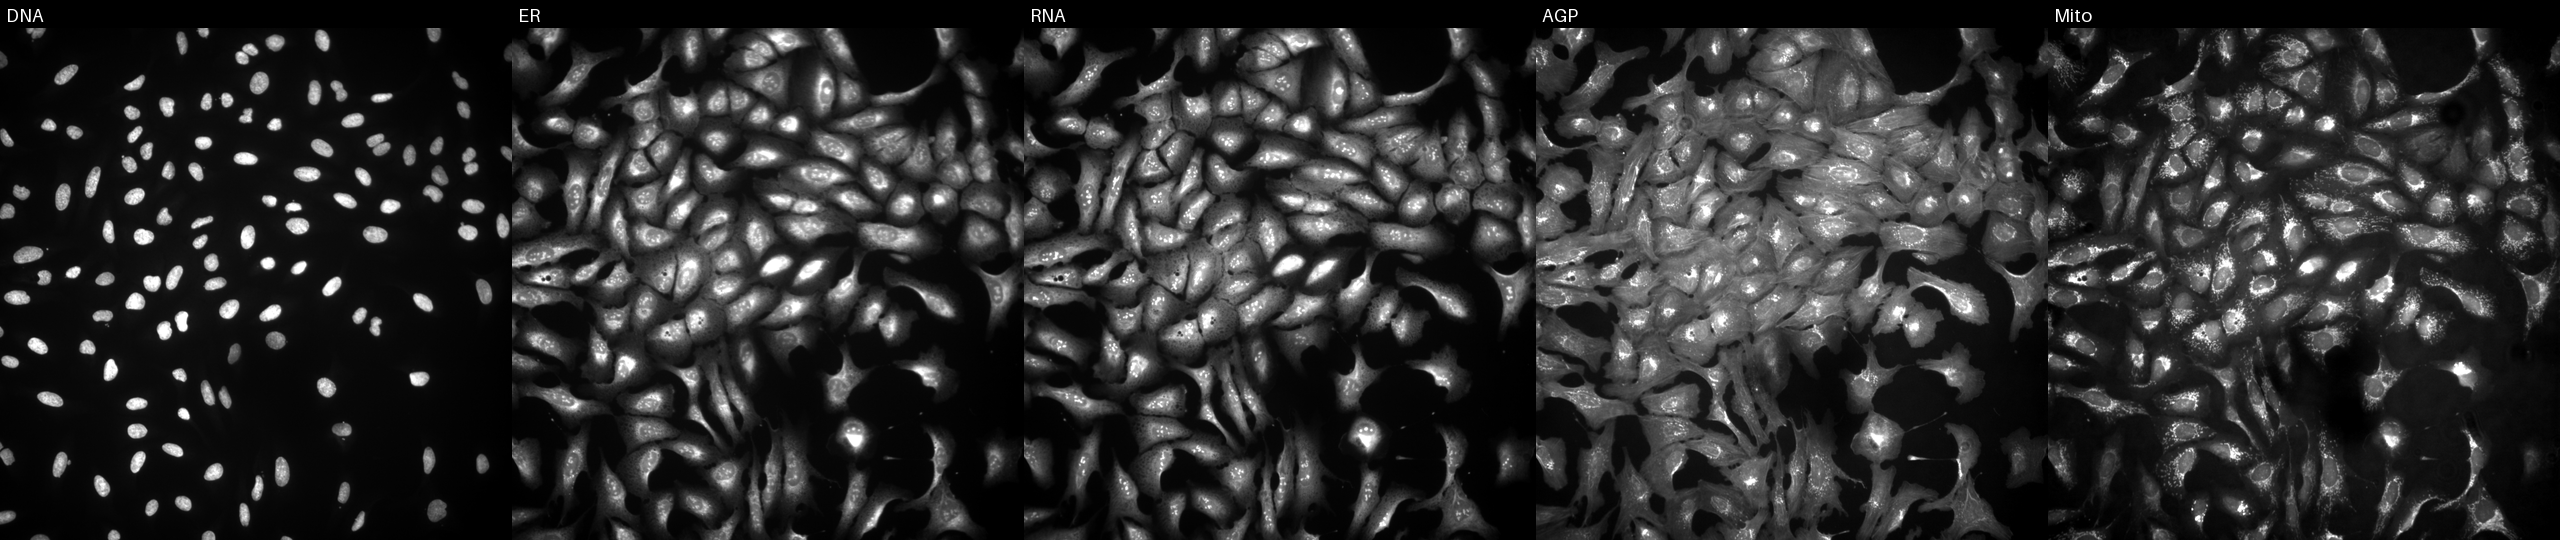
Five-channel Cell Painting image of U2OS cells transduced with an ORF construct for ALOXE3 (JUMP id JCP2022_903642). From left to right: DNA, ER, RNA, AGP, and Mito.